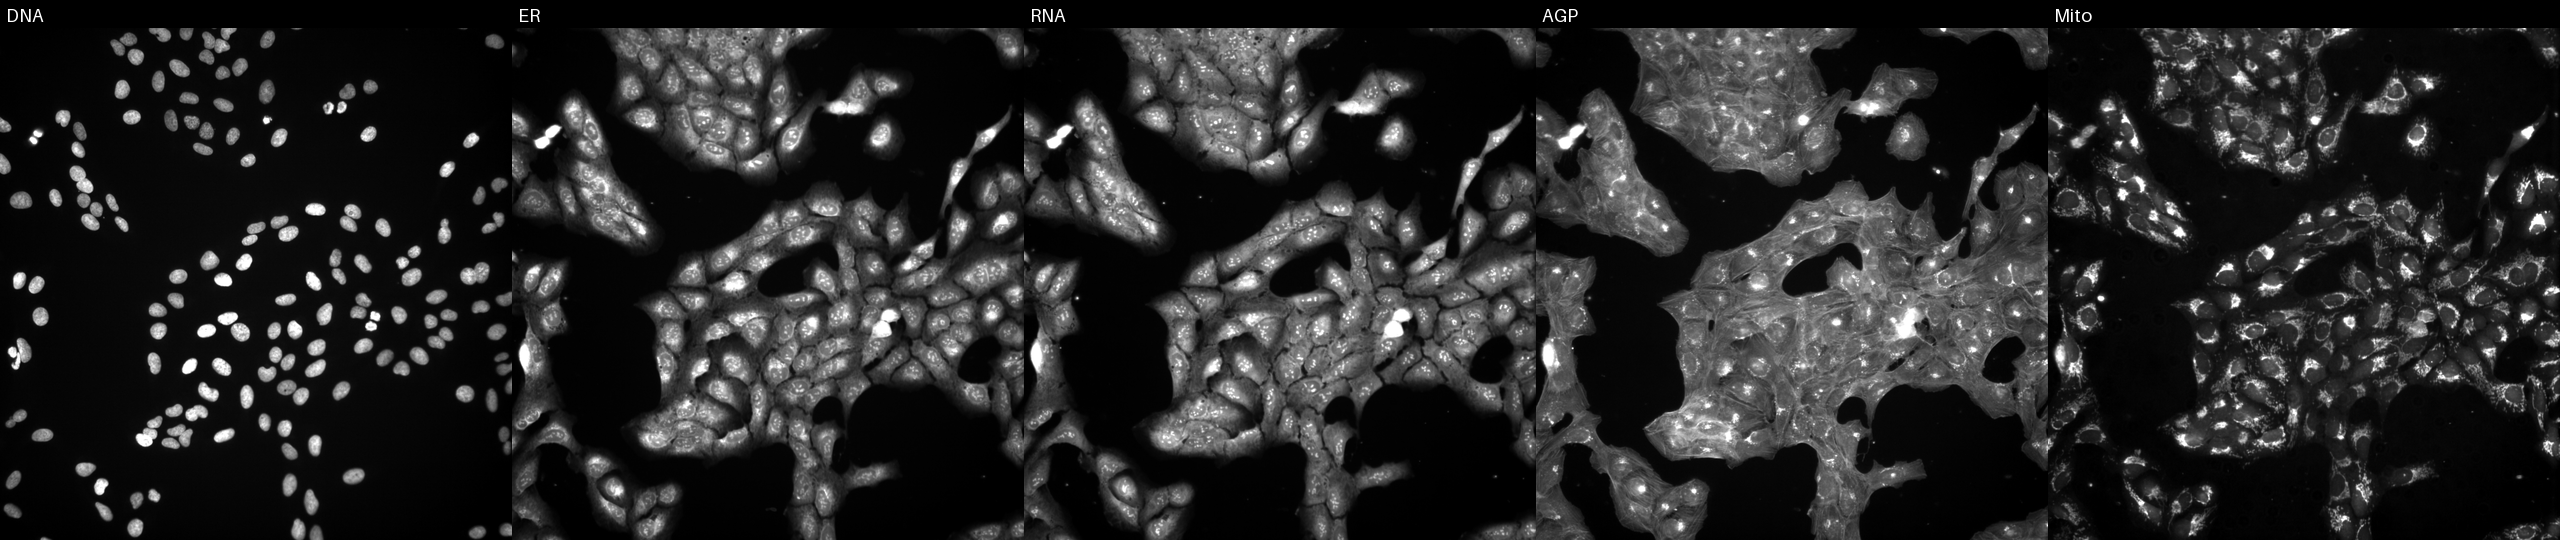
JUMP Cell Painting — COMPOUND plate. U2OS cells exposed to a small-molecule compound (InChIKey CNCSTIPEWOWJGX-UHFFFAOYSA-N). Panels show, left to right, DNA (nuclei); ER (endoplasmic reticulum); RNA (nucleoli and cytoplasmic RNA); AGP (actin cytoskeleton, Golgi, and plasma membrane); Mito (mitochondria). Source 3, plate BR5867a3, well K07.